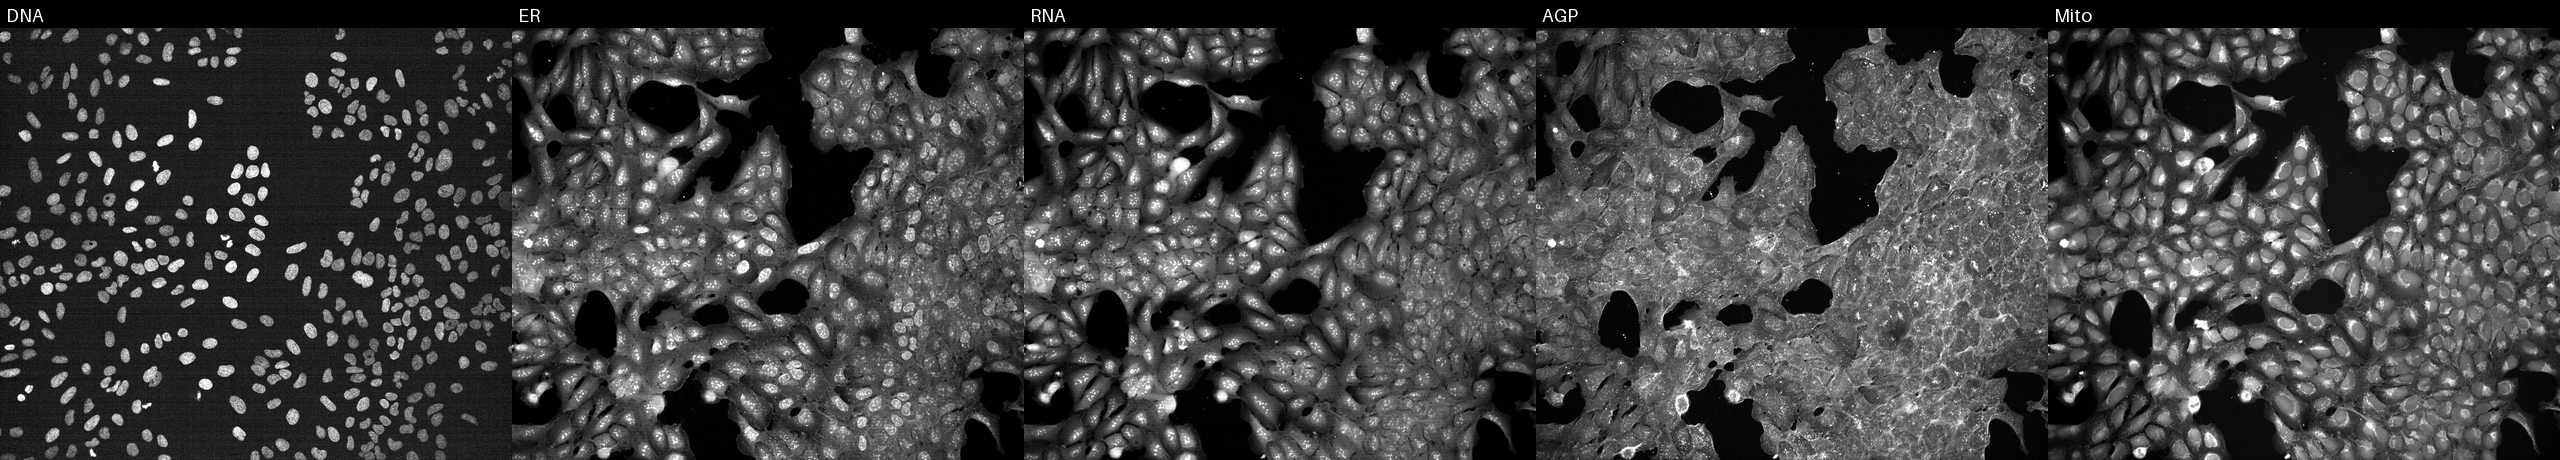
This image strip shows the five Cell Painting channels for a single field of U2OS cells treated with a small-molecule compound (InChIKey QNQZWEGMKJBHEM-UHFFFAOYSA-N) (JUMP id JCP2022_074697). The five panels, left to right, show Hoechst 33342, concanavalin A, SYTO 14, phalloidin and WGA, MitoTracker.